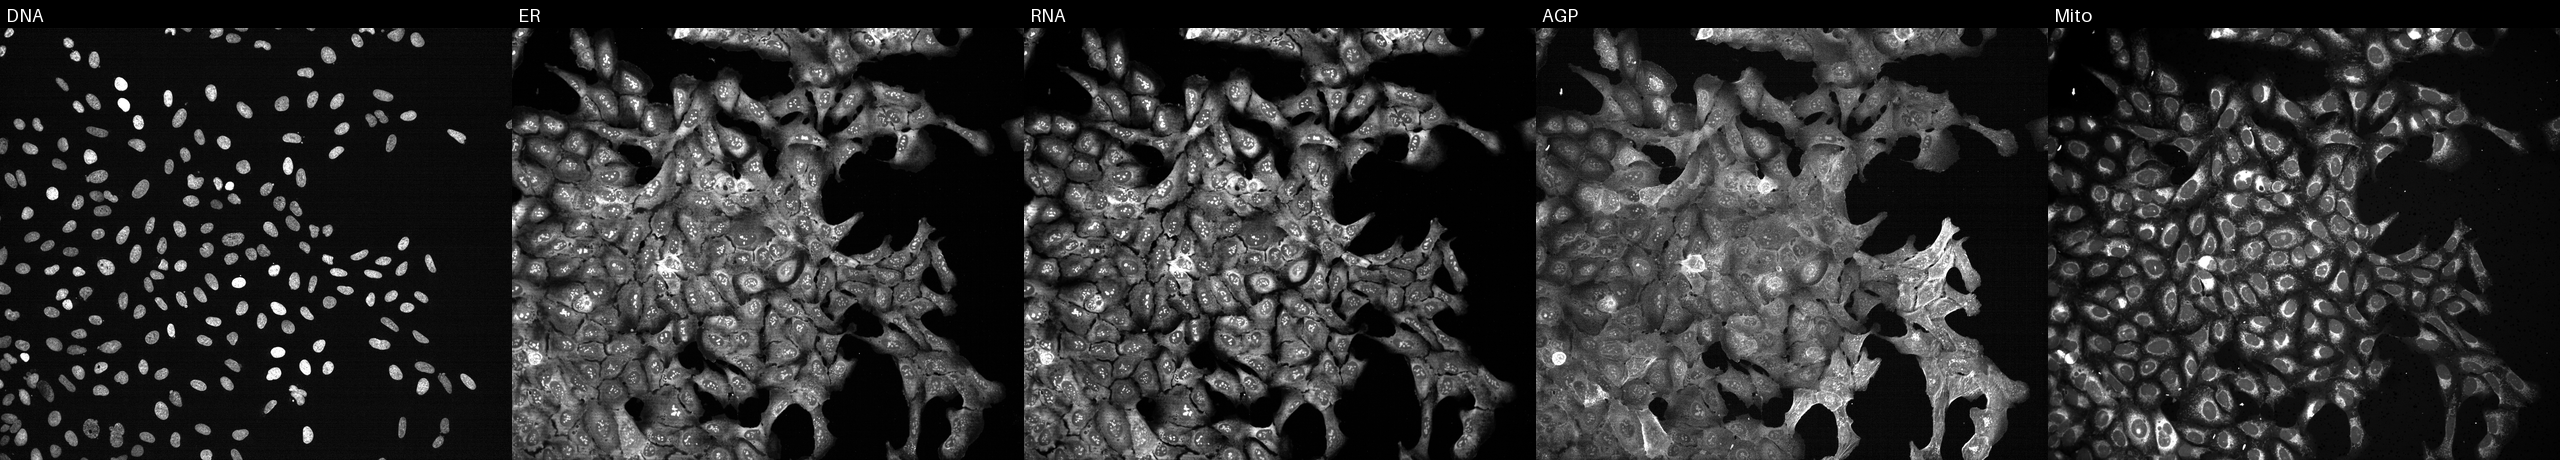
High-content fluorescence microscopy (Cell Painting). Cell line: U2OS. Perturbation: following CRISPR knockout of SLC1A4 (JUMP id JCP2022_806410). Channels (left→right): Hoechst 33342, concanavalin A, SYTO 14, phalloidin and WGA, MitoTracker.